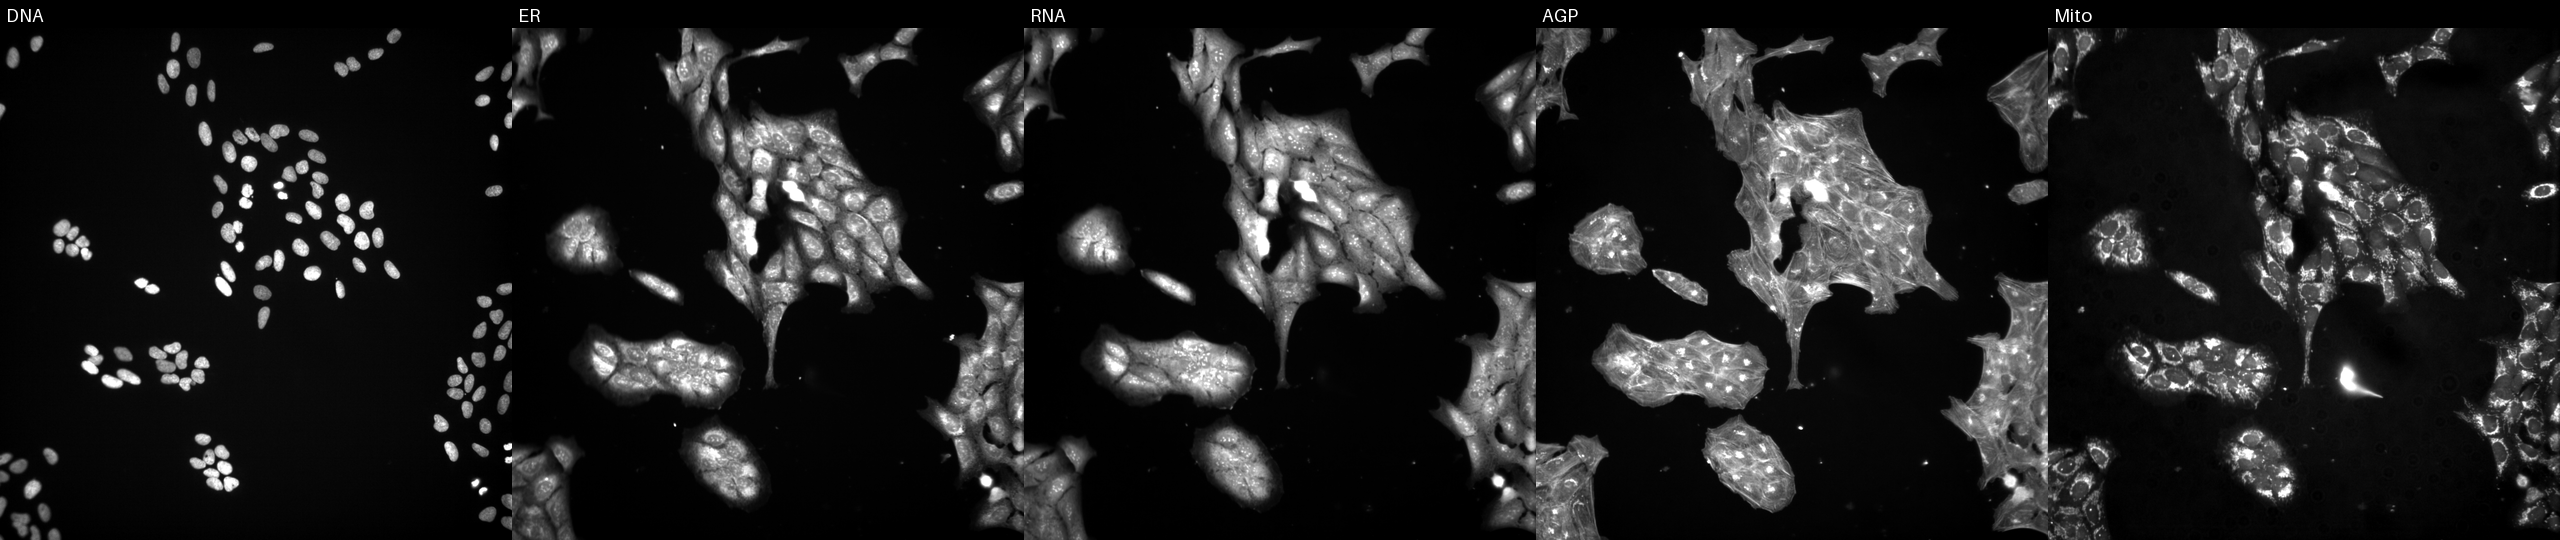
This image strip shows the five Cell Painting channels for a single field of U2OS cells exposed to a small-molecule compound (InChIKey FNHKPVJBJVTLMP-UHFFFAOYSA-N). From left to right: DNA, ER, RNA, AGP, and Mito. Source 3, plate JCPQC053, well M01.